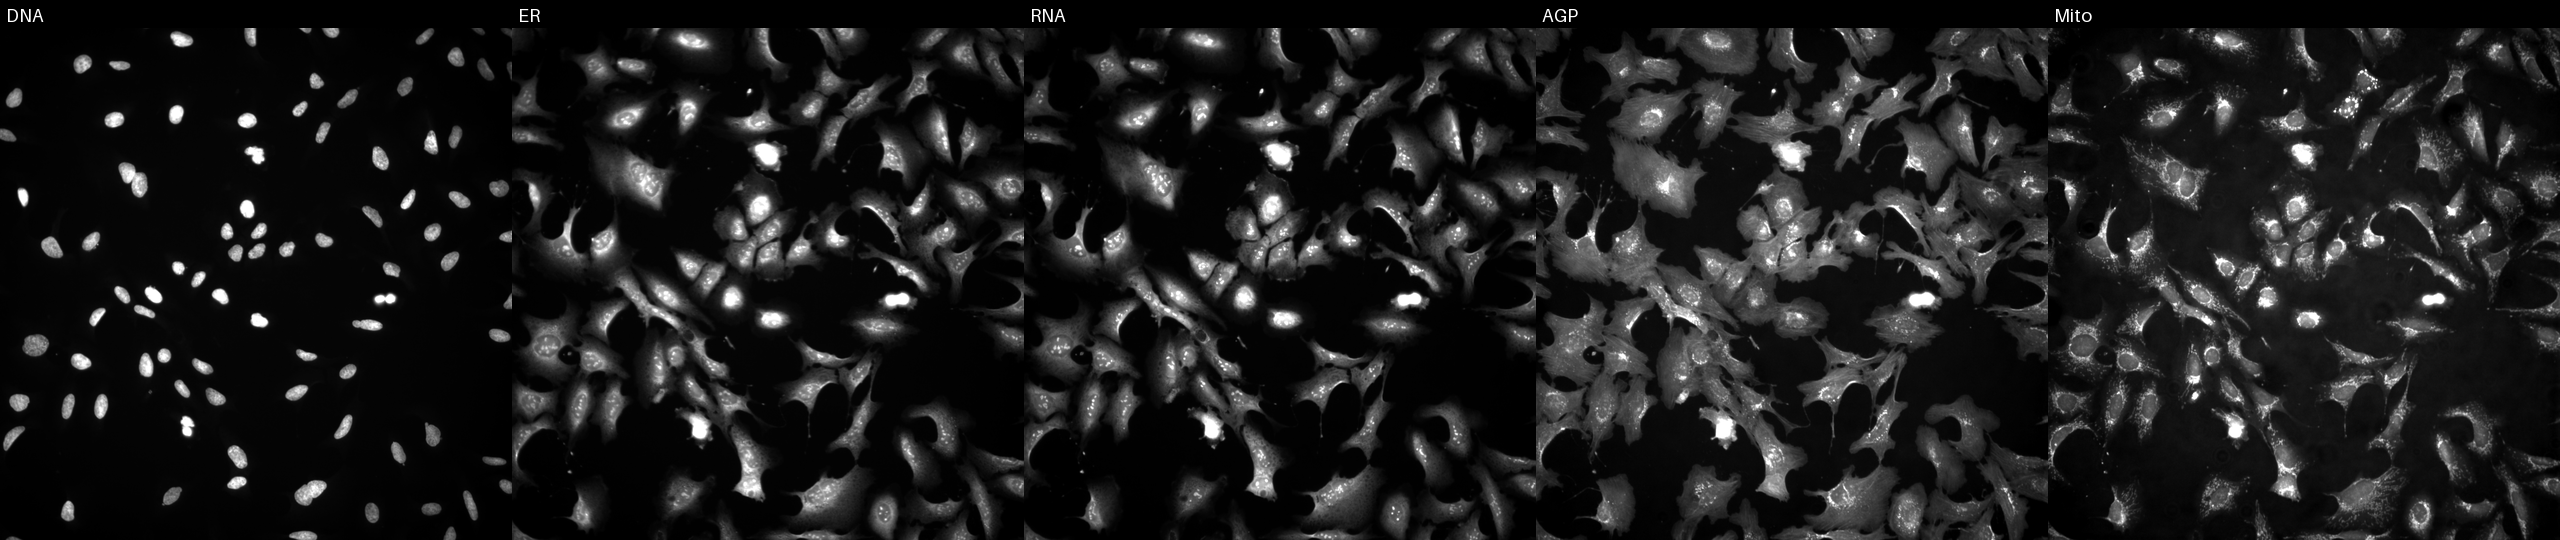
U2OS cells, Cell Painting assay, overexpressing ACVR2B via ORF transduction (JUMP id JCP2022_913563). The five panels, left to right, show DNA, ER, RNA, AGP, and Mito. Each panel is percentile-stretched 16-bit fluorescence.